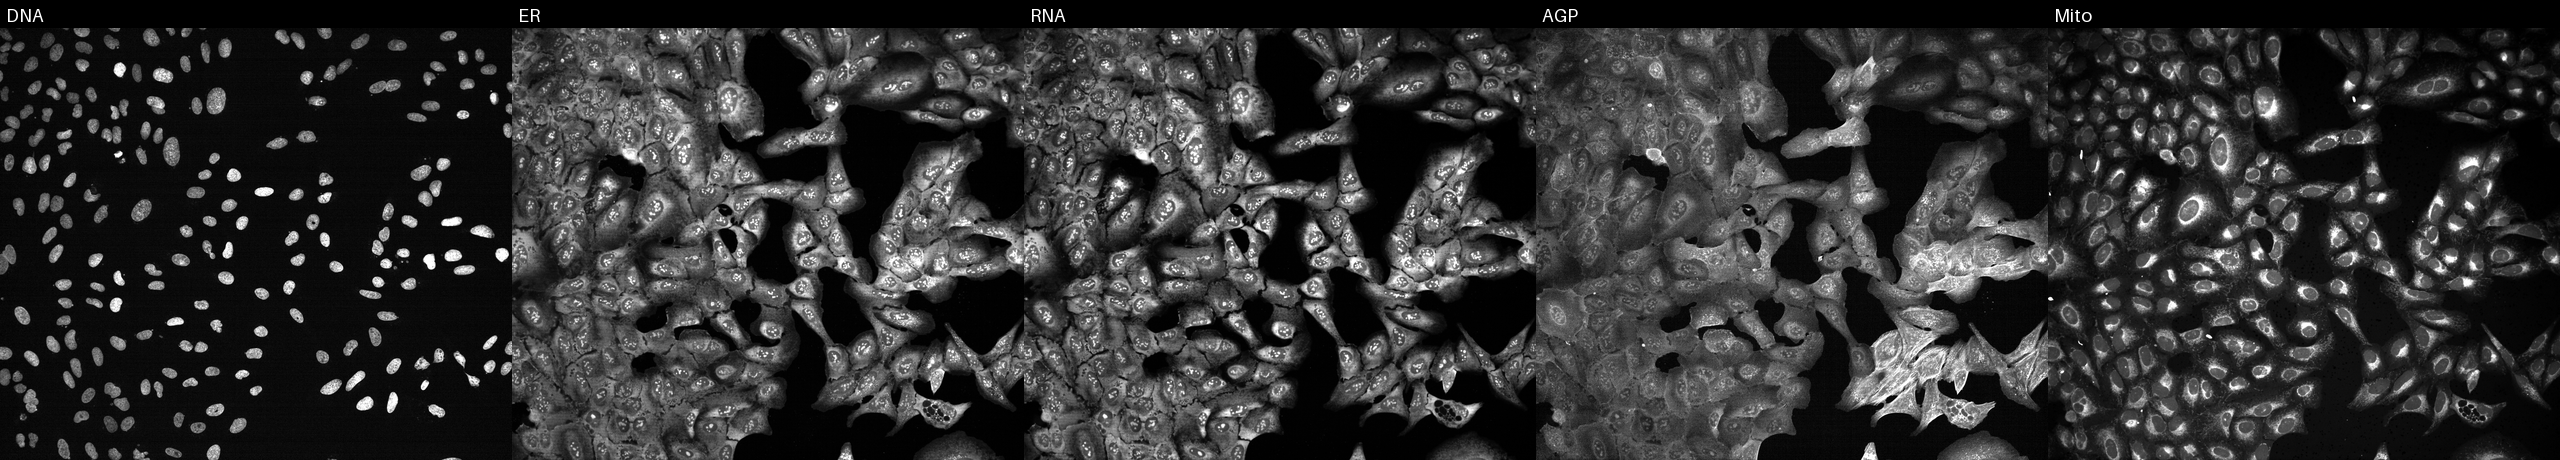
JUMP Cell Painting — CRISPR plate. U2OS cells with TRMT61A knocked out by CRISPR. The five panels, left to right, show Hoechst 33342, concanavalin A, SYTO 14, phalloidin and WGA, MitoTracker.